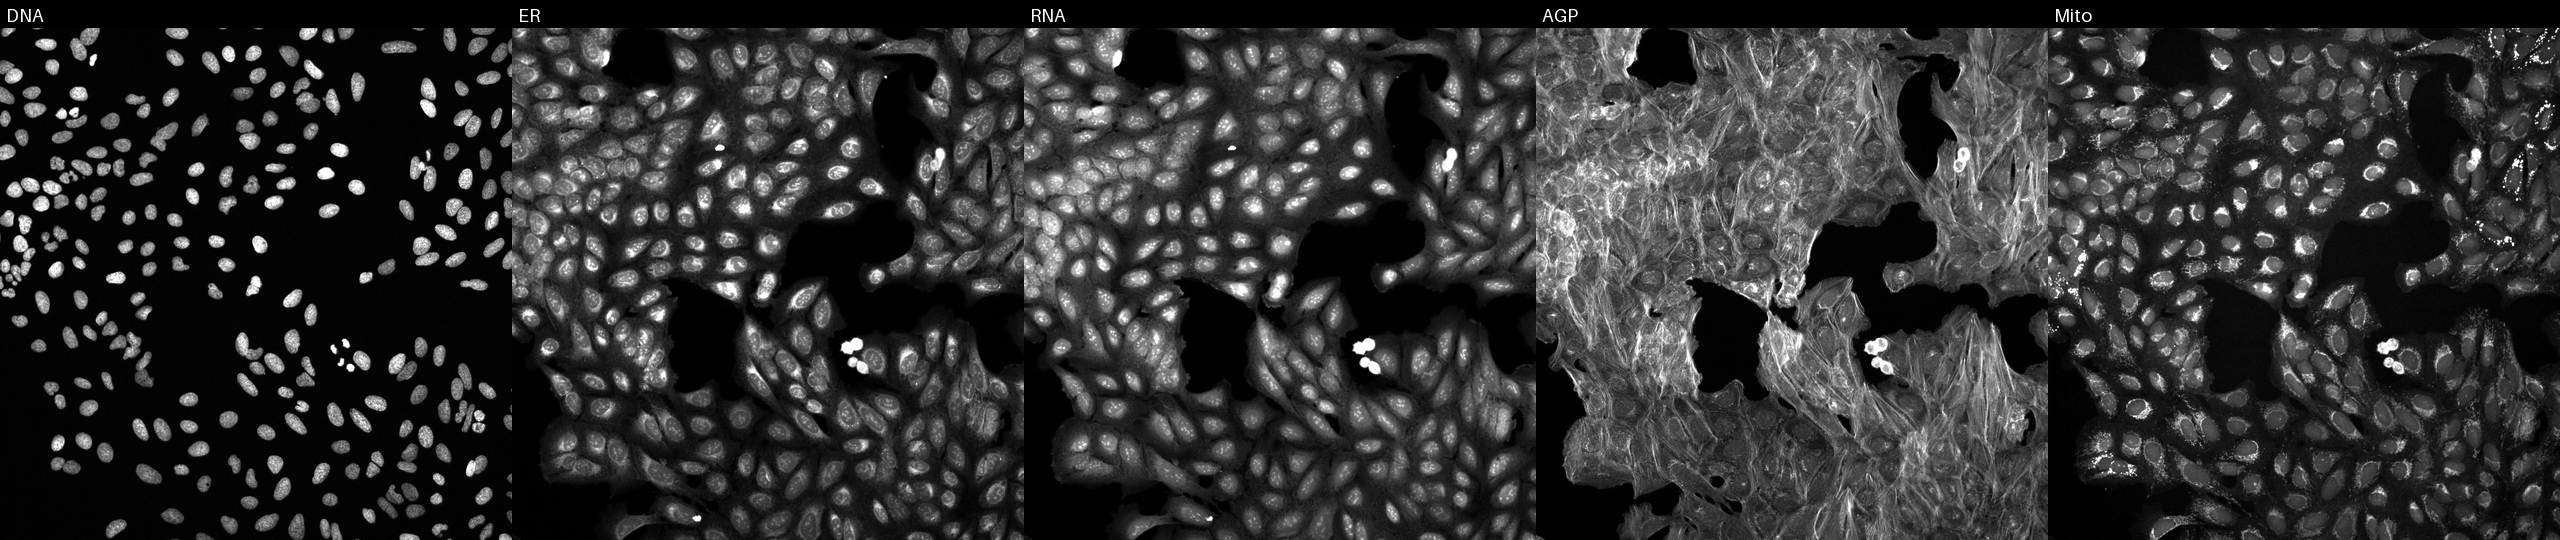
High-content fluorescence microscopy (Cell Painting). Cell line: U2OS. Perturbation: treated with a small-molecule compound (InChIKey JZFPYUNJRRFVQU-UHFFFAOYSA-N). Channels (left→right): DNA (nuclei); ER (endoplasmic reticulum); RNA (nucleoli and cytoplasmic RNA); AGP (actin cytoskeleton, Golgi, and plasma membrane); Mito (mitochondria). Source 6, plate 110000293081, well P22.